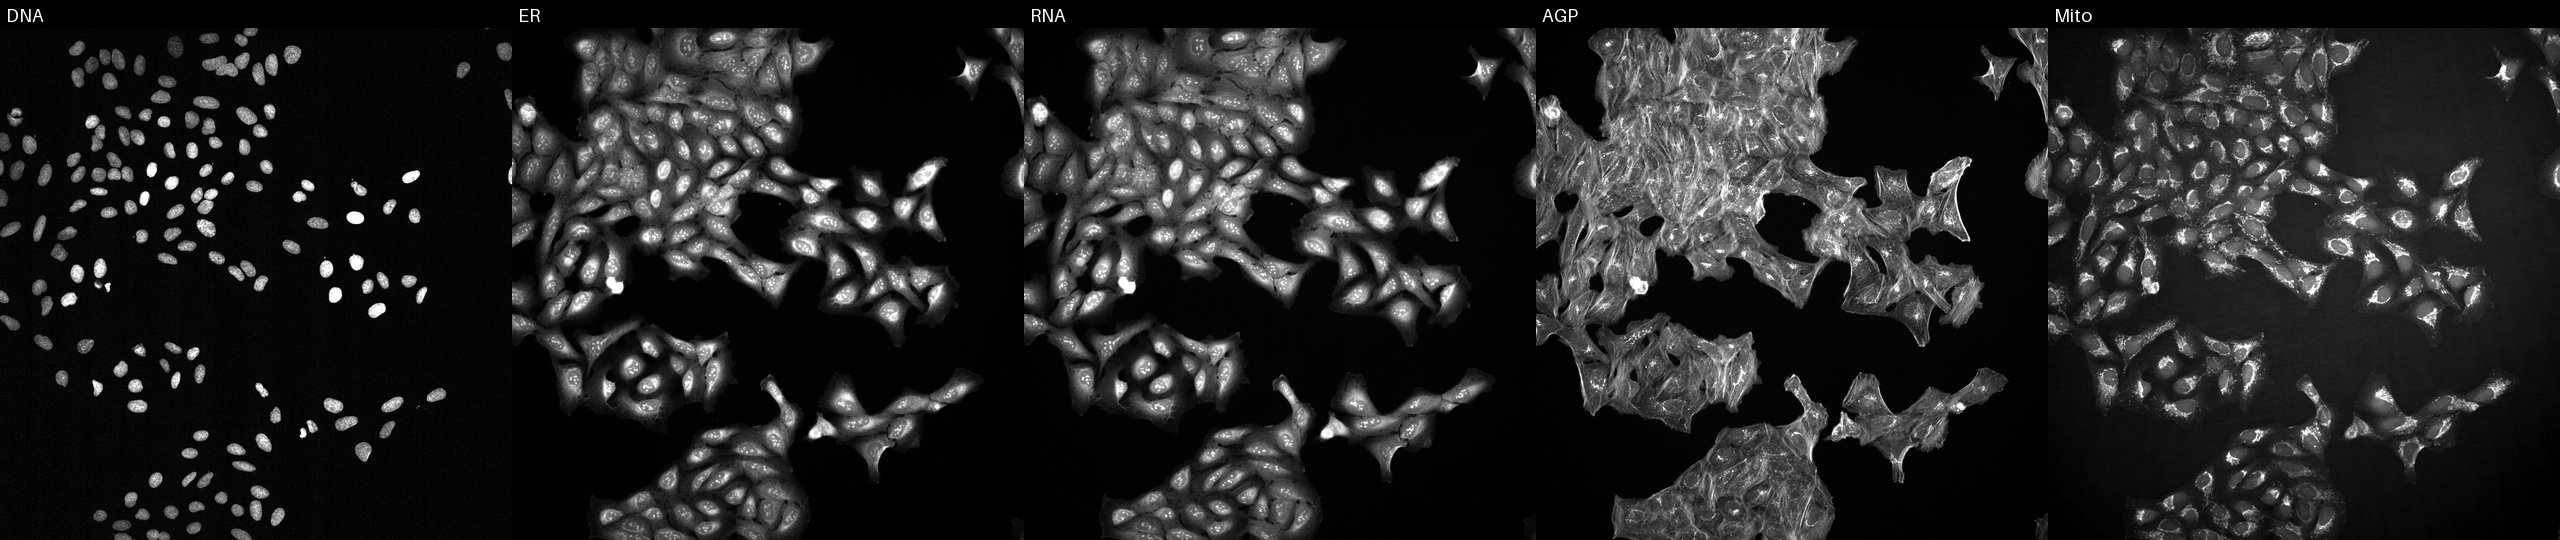
Five-channel Cell Painting image of U2OS cells exposed to a small-molecule compound (InChIKey HCRKCZRJWPKOAR-UHFFFAOYSA-N) (JUMP id JCP2022_029365). From left to right: DNA, ER, RNA, AGP, and Mito.